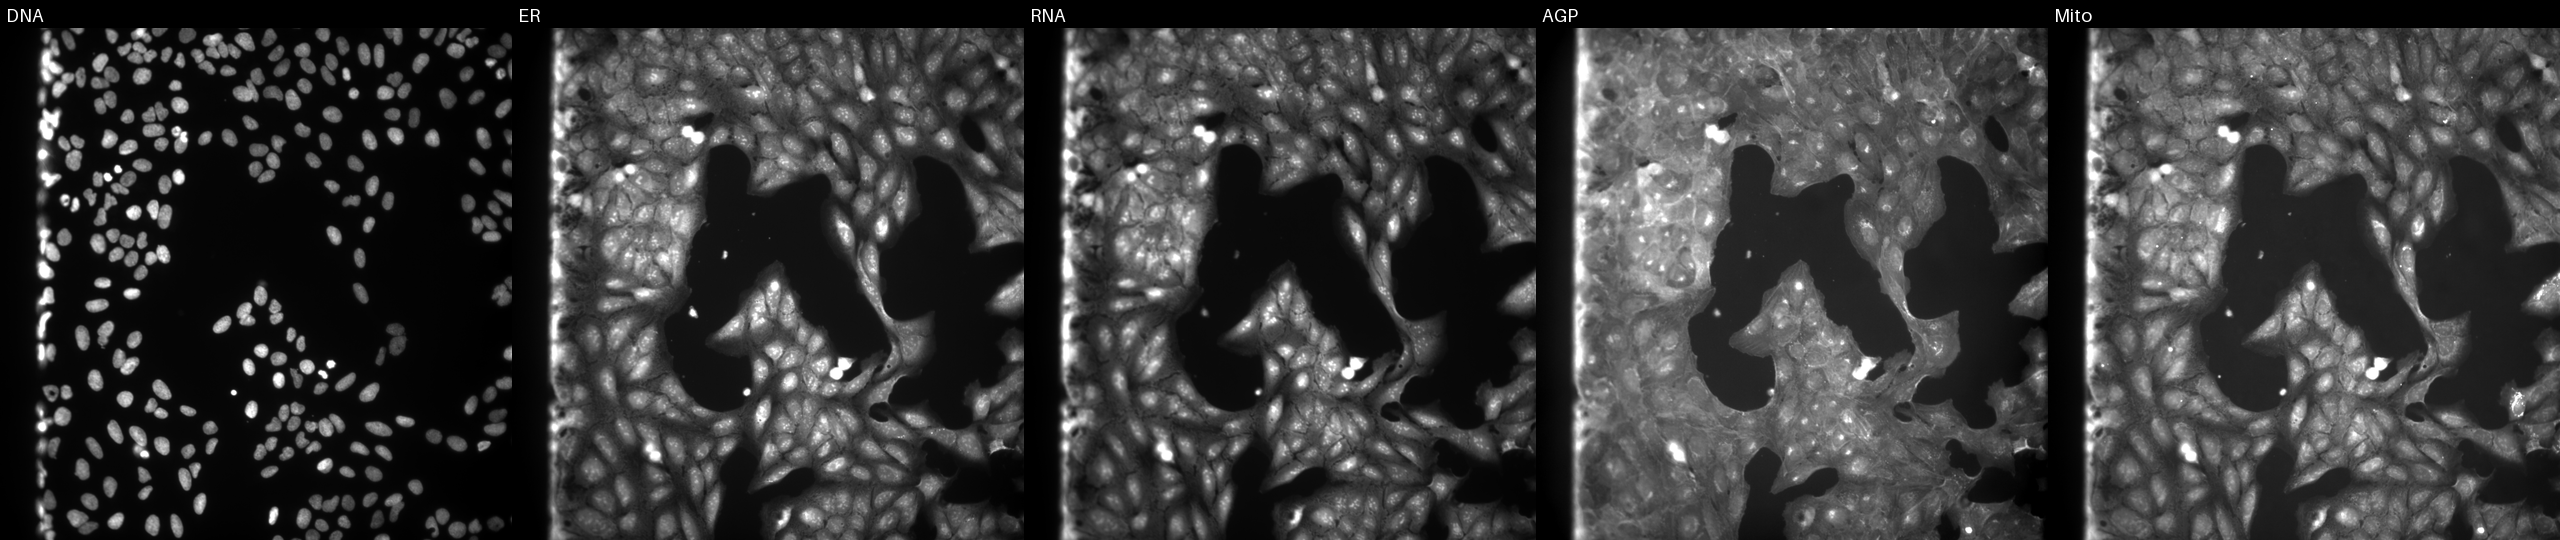
U2OS cells, Cell Painting assay, exposed to a small-molecule compound. Channels (left→right): DNA (nuclei); ER (endoplasmic reticulum); RNA (nucleoli and cytoplasmic RNA); AGP (actin cytoskeleton, Golgi, and plasma membrane); Mito (mitochondria). Each panel is percentile-stretched 16-bit fluorescence. Source 9, plate GR00003382, well G03.